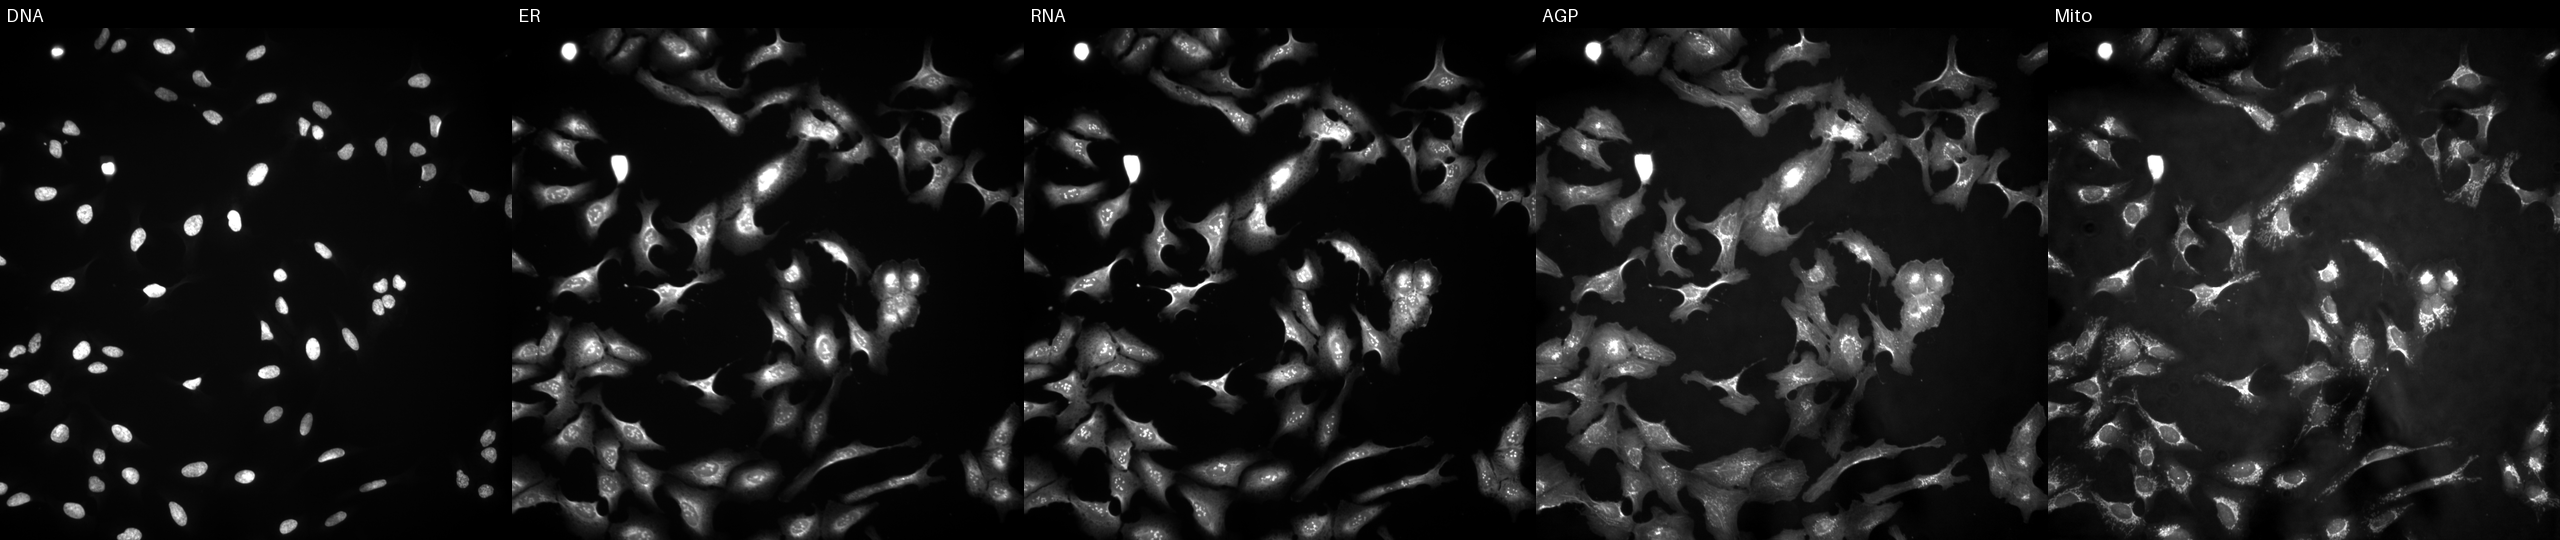
JUMP Cell Painting — ORF plate. U2OS cells overexpressing NOP56 via ORF transduction. The five panels, left to right, show DNA, ER, RNA, AGP, and Mito.